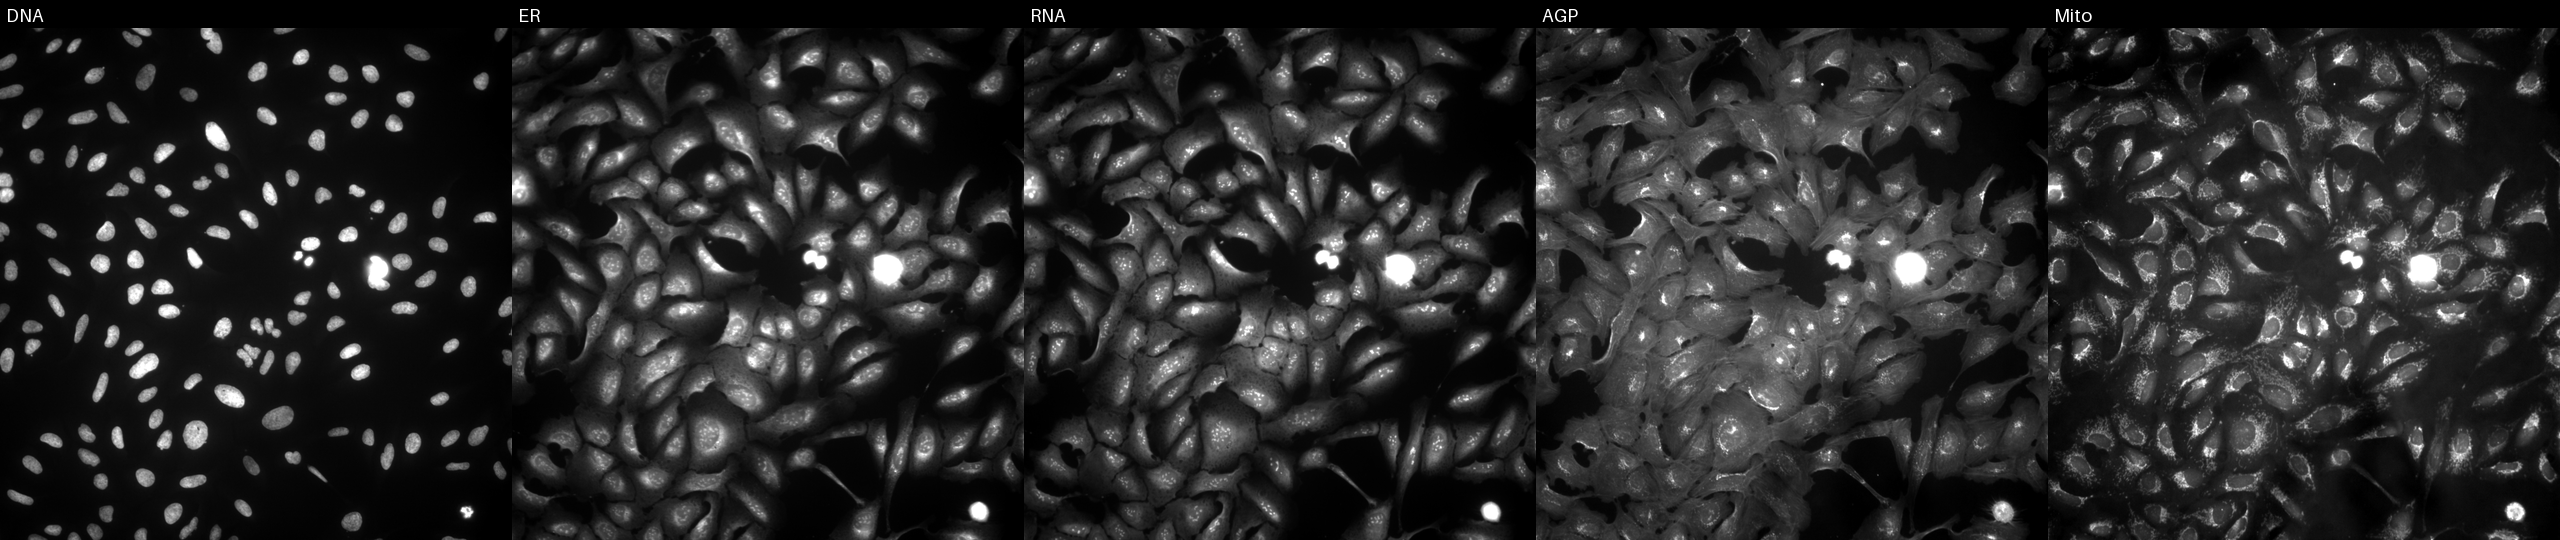
Panels show, left to right, DNA, ER, RNA, AGP, and Mito. U2OS osteosarcoma cells expressing LUCIFERASE (ORF negative control) (JUMP id JCP2022_915130). Cell Painting assay, JUMP-CP dataset.